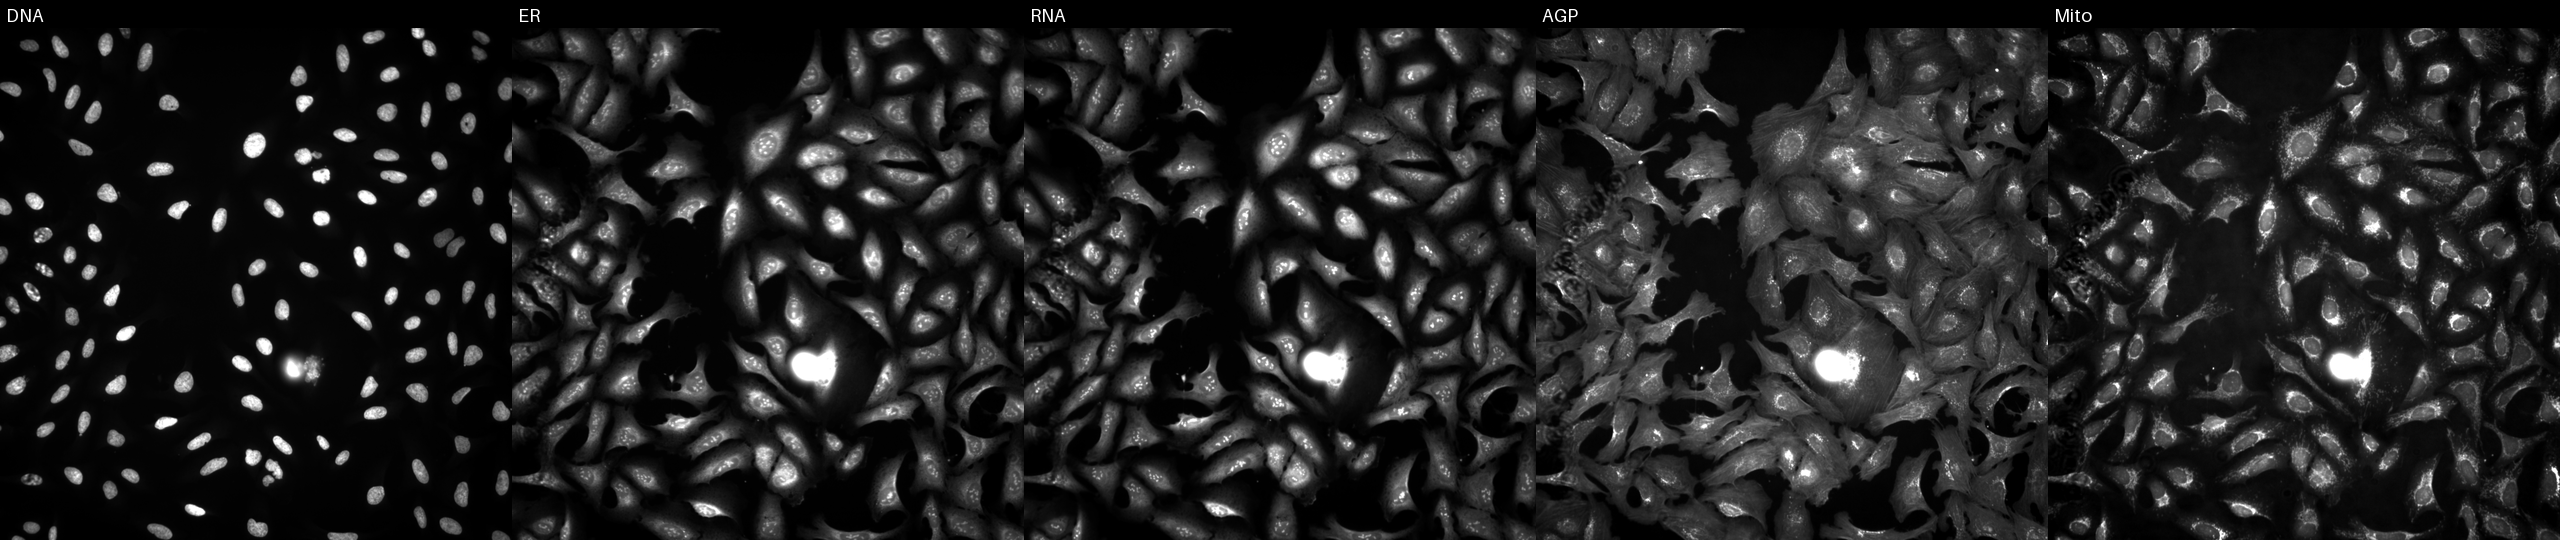
JUMP Cell Painting — ORF plate. U2OS cells expressing BFP (ORF negative control). Channels (left→right): Hoechst 33342, concanavalin A, SYTO 14, phalloidin and WGA, MitoTracker.